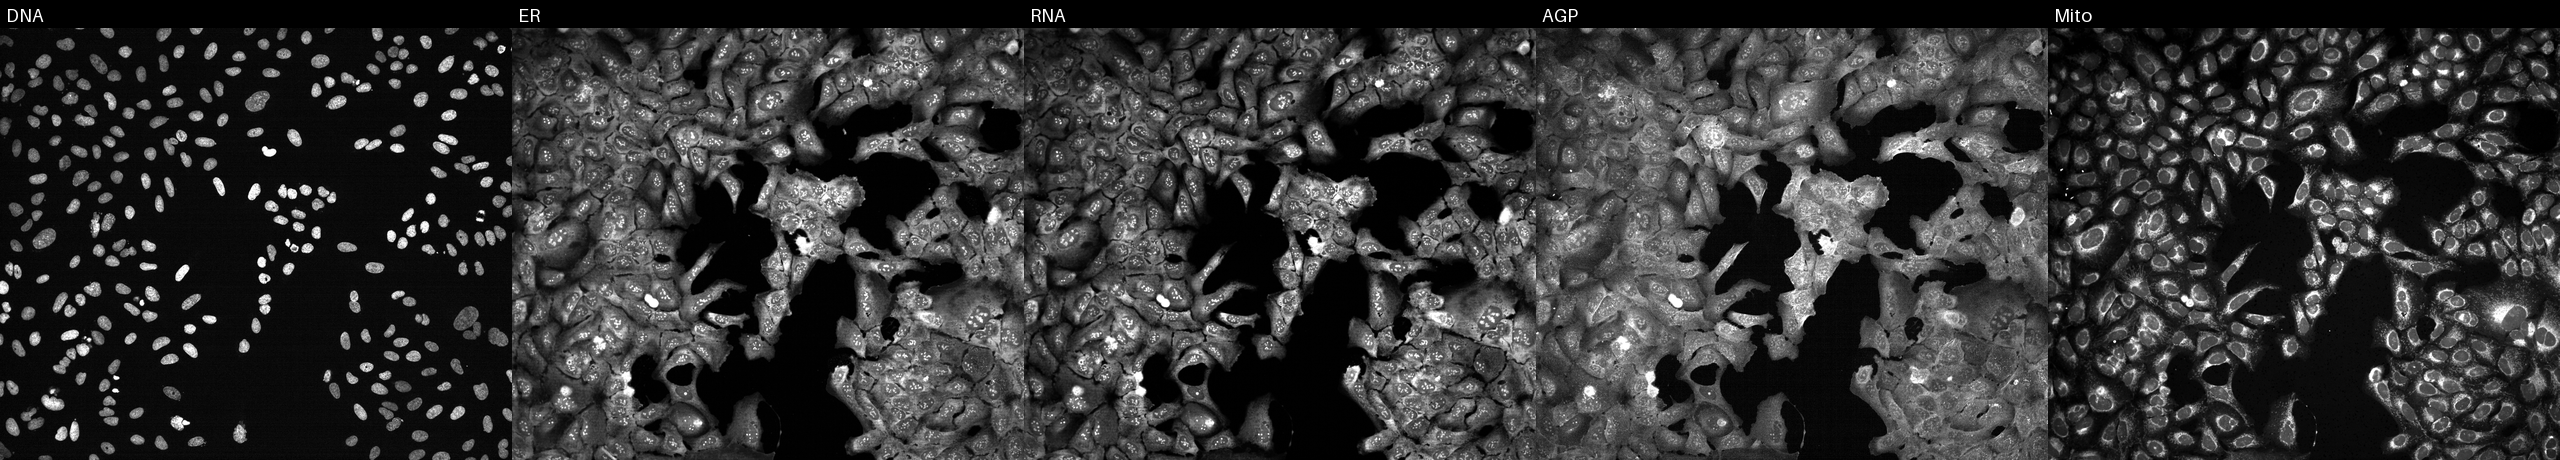
From left to right: DNA (nuclei); ER (endoplasmic reticulum); RNA (nucleoli and cytoplasmic RNA); AGP (actin cytoskeleton, Golgi, and plasma membrane); Mito (mitochondria). U2OS osteosarcoma cells CRISPR-edited to disrupt KIF22. Cell Painting assay, JUMP-CP dataset.